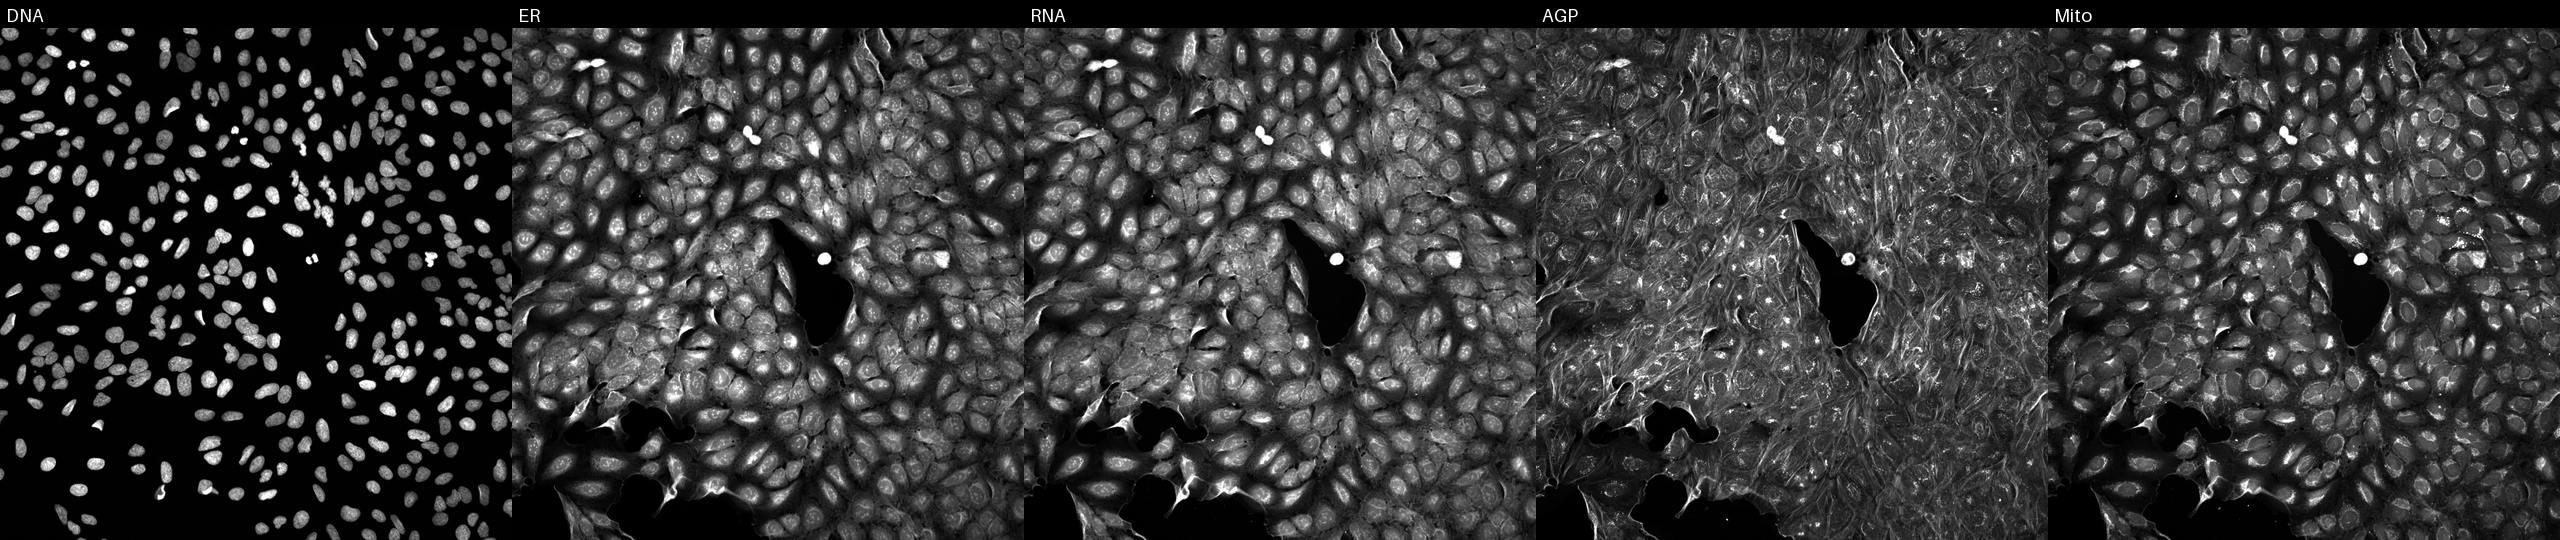
U2OS cells, Cell Painting assay, perturbed with a small-molecule compound (JUMP id JCP2022_008077). The five panels, left to right, show DNA, ER, RNA, AGP, and Mito. Each panel is percentile-stretched 16-bit fluorescence.